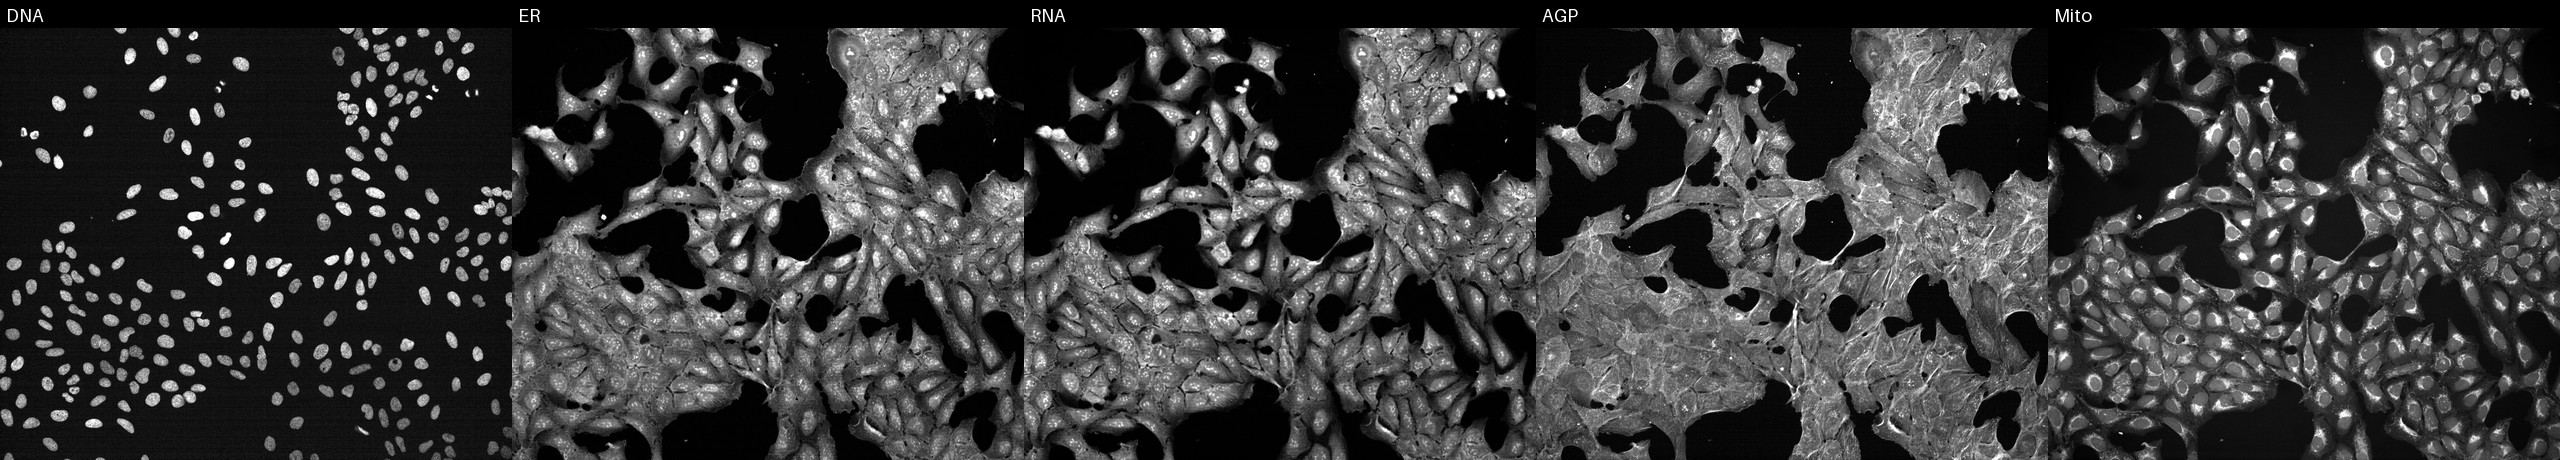
Five-channel Cell Painting image of U2OS cells exposed to a small-molecule compound. Panels show, left to right, DNA, ER, RNA, AGP, and Mito.